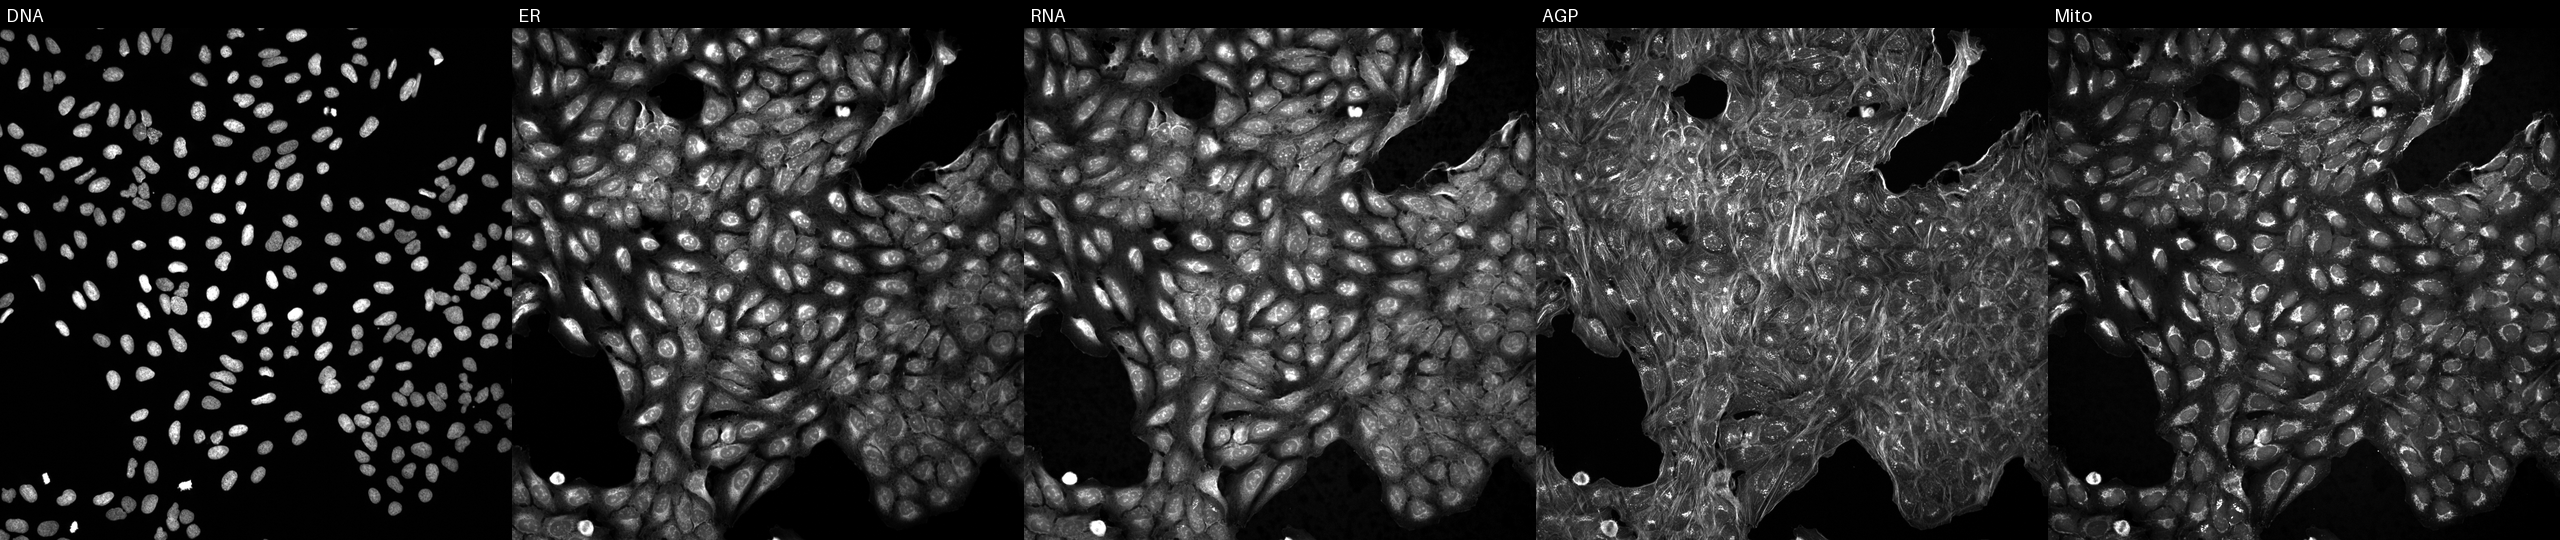
Channels (left→right): DNA, ER, RNA, AGP, and Mito. U2OS osteosarcoma cells exposed to a small-molecule compound (InChIKey XNOPRXBHLZRZKH-UHFFFAOYSA-N). Cell Painting assay, JUMP-CP dataset. Source 5, plate ACPJUM012, well D21.